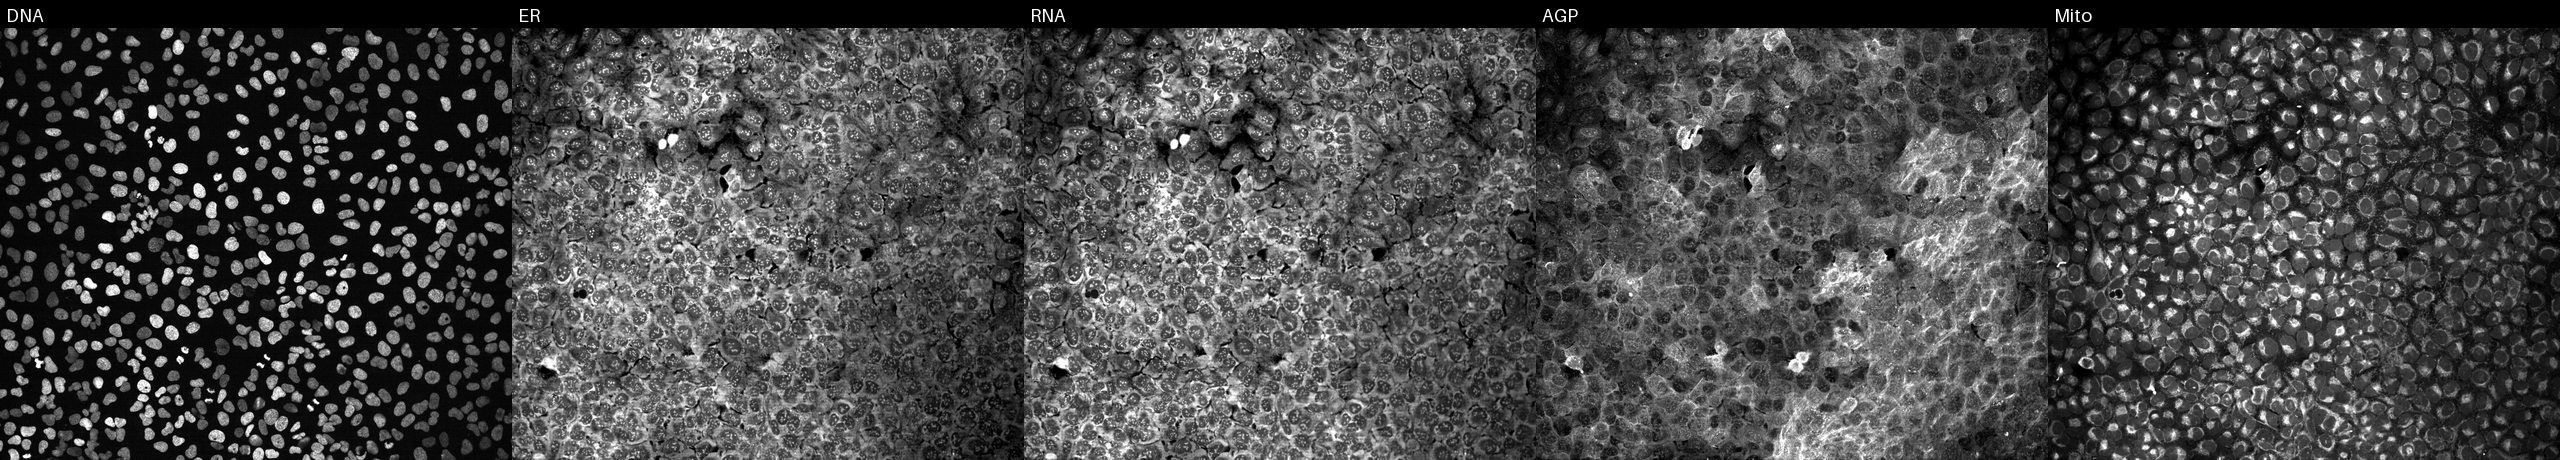
From left to right: DNA, ER, RNA, AGP, and Mito. U2OS osteosarcoma cells treated with DMSO vehicle only (negative control) (JUMP id JCP2022_033924). Cell Painting assay, JUMP-CP dataset.